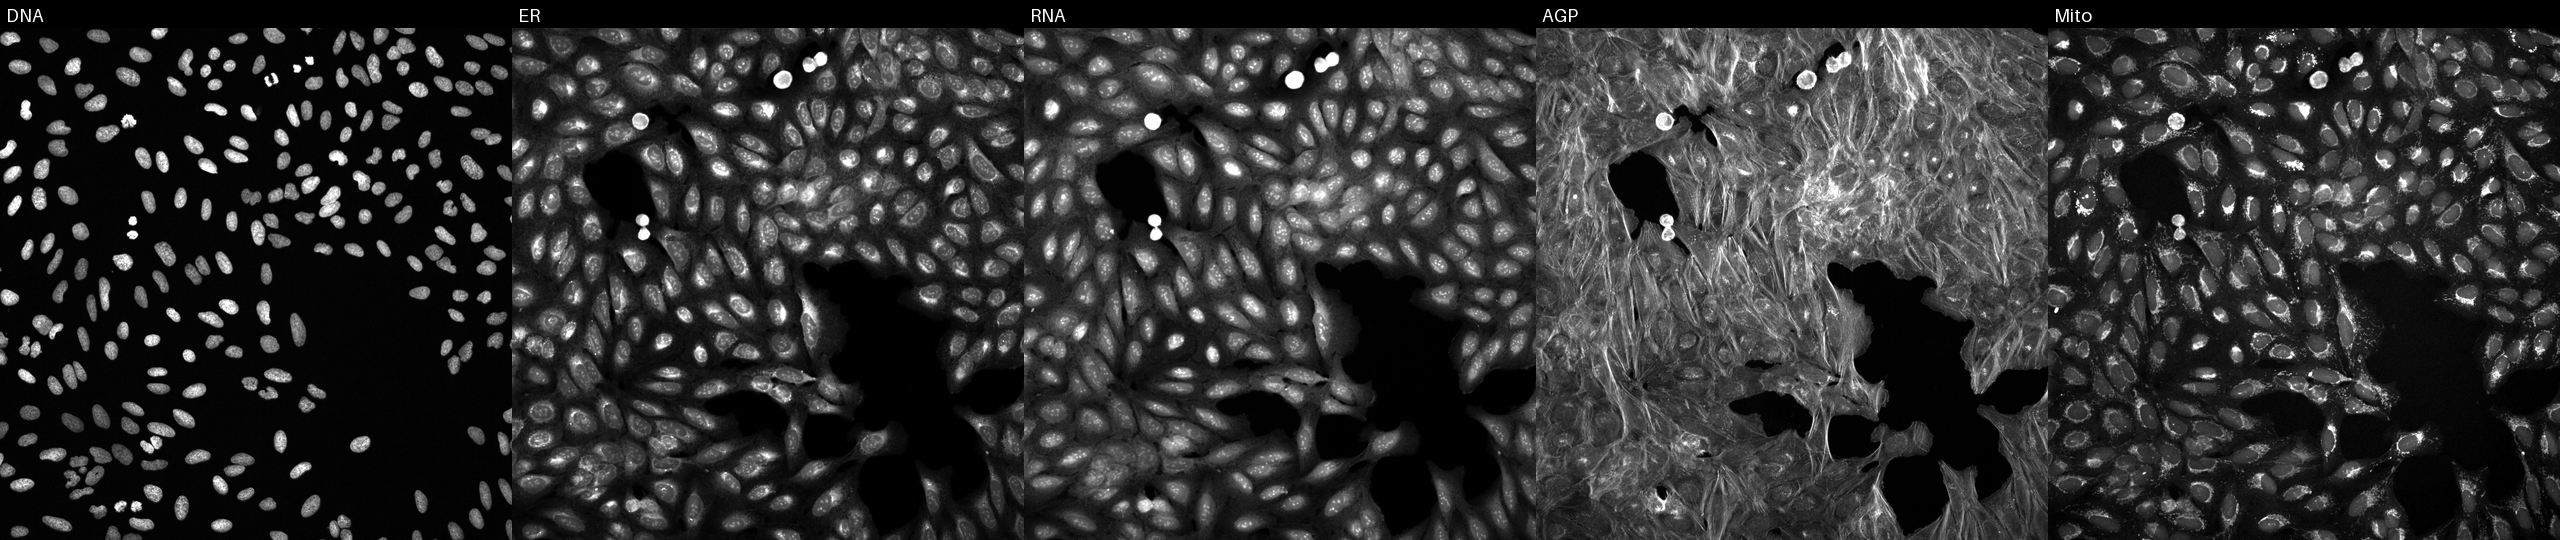
U2OS cells, Cell Painting assay, exposed to a small-molecule compound [SMILES: Cc1cc(C(=O)NC2CCCC2)c2c(-c3ccccc3F)noc2n1]. Channels (left→right): Hoechst 33342, concanavalin A, SYTO 14, phalloidin and WGA, MitoTracker. Each panel is percentile-stretched 16-bit fluorescence.